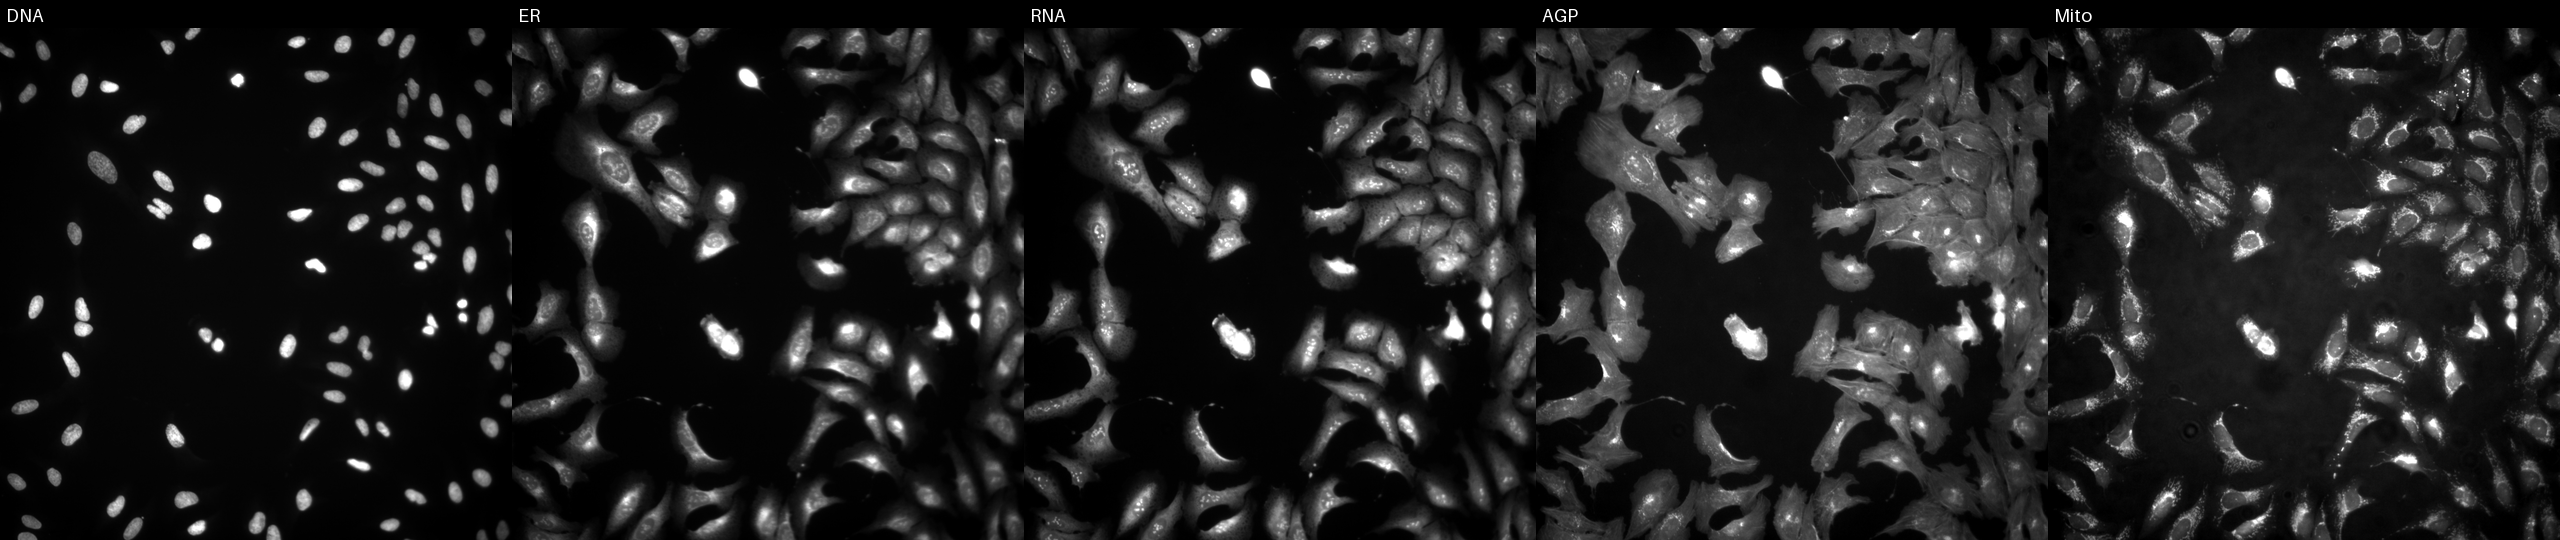
This image strip shows the five Cell Painting channels for a single field of U2OS cells untreated (empty-well control). Panels show, left to right, Hoechst 33342, concanavalin A, SYTO 14, phalloidin and WGA, MitoTracker.